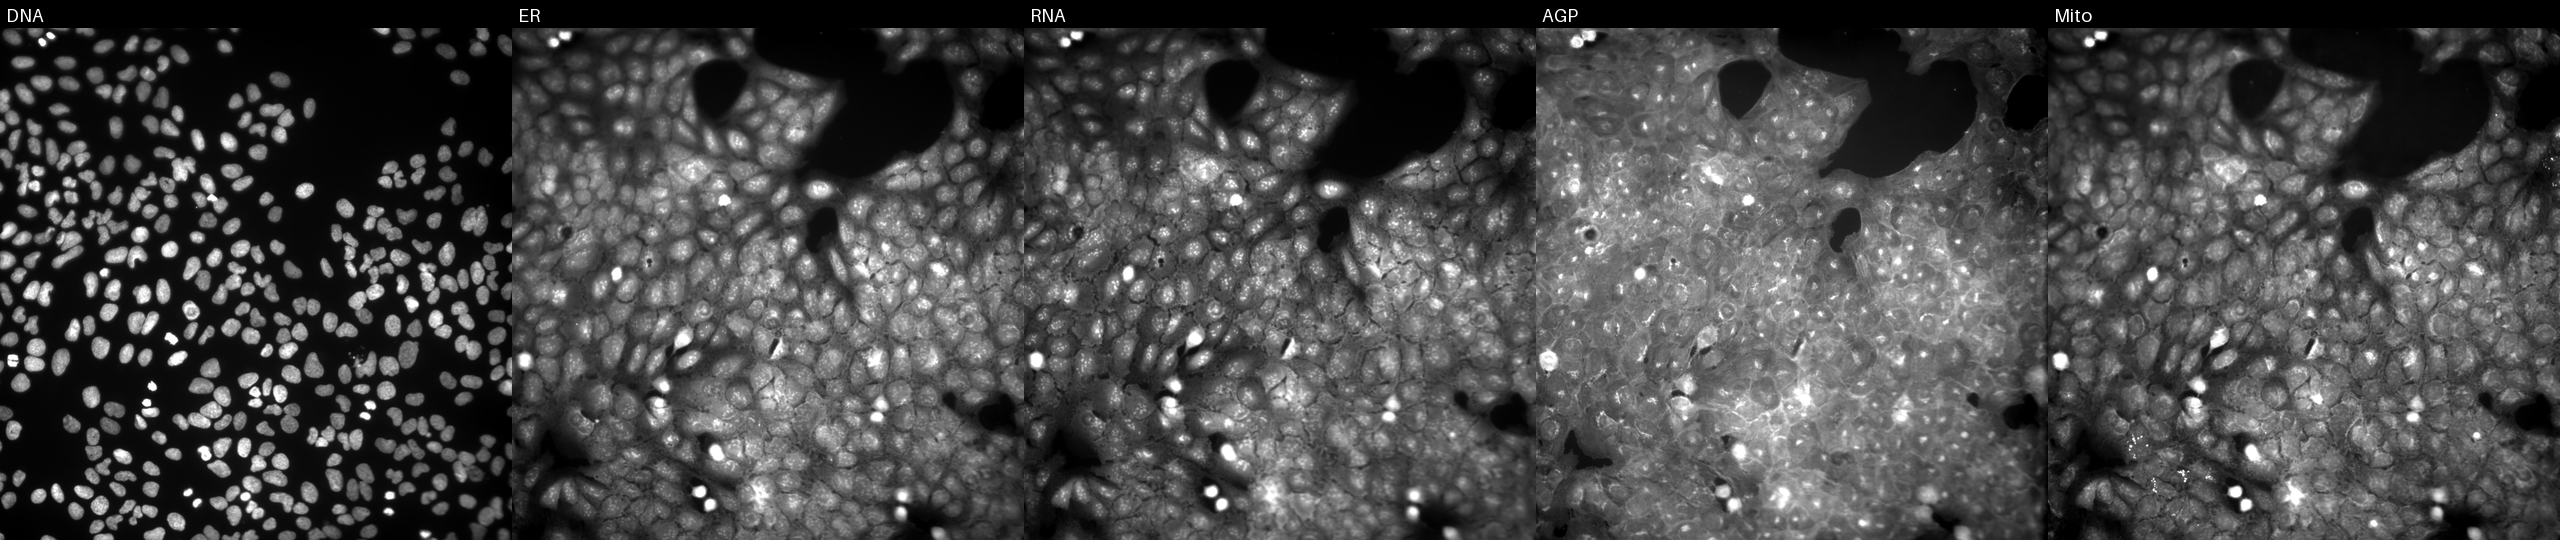
JUMP Cell Painting — COMPOUND plate. U2OS cells treated with a small-molecule compound (InChIKey REWWDXNOQSKTDQ-UHFFFAOYSA-N) (JUMP id JCP2022_077915). Panels show, left to right, Hoechst 33342, concanavalin A, SYTO 14, phalloidin and WGA, MitoTracker. Source 9, plate GR00003381, well AE36.